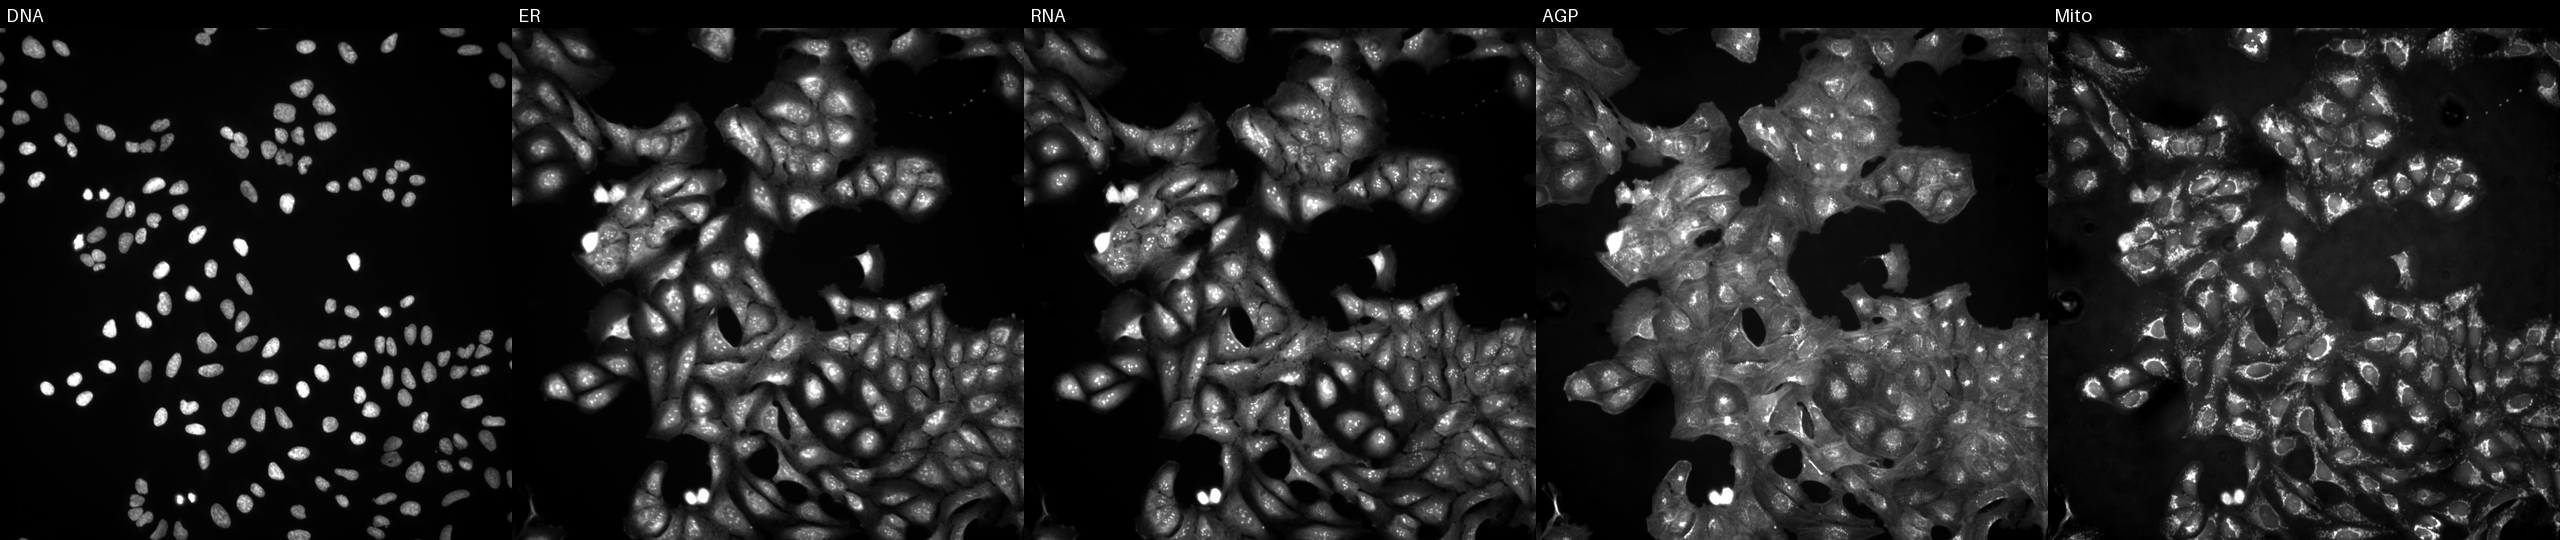
JUMP Cell Painting — ORF plate. U2OS cells in an empty control well (no perturbation) (JUMP id JCP2022_999999). The five panels, left to right, show DNA (nuclei); ER (endoplasmic reticulum); RNA (nucleoli and cytoplasmic RNA); AGP (actin cytoskeleton, Golgi, and plasma membrane); Mito (mitochondria).